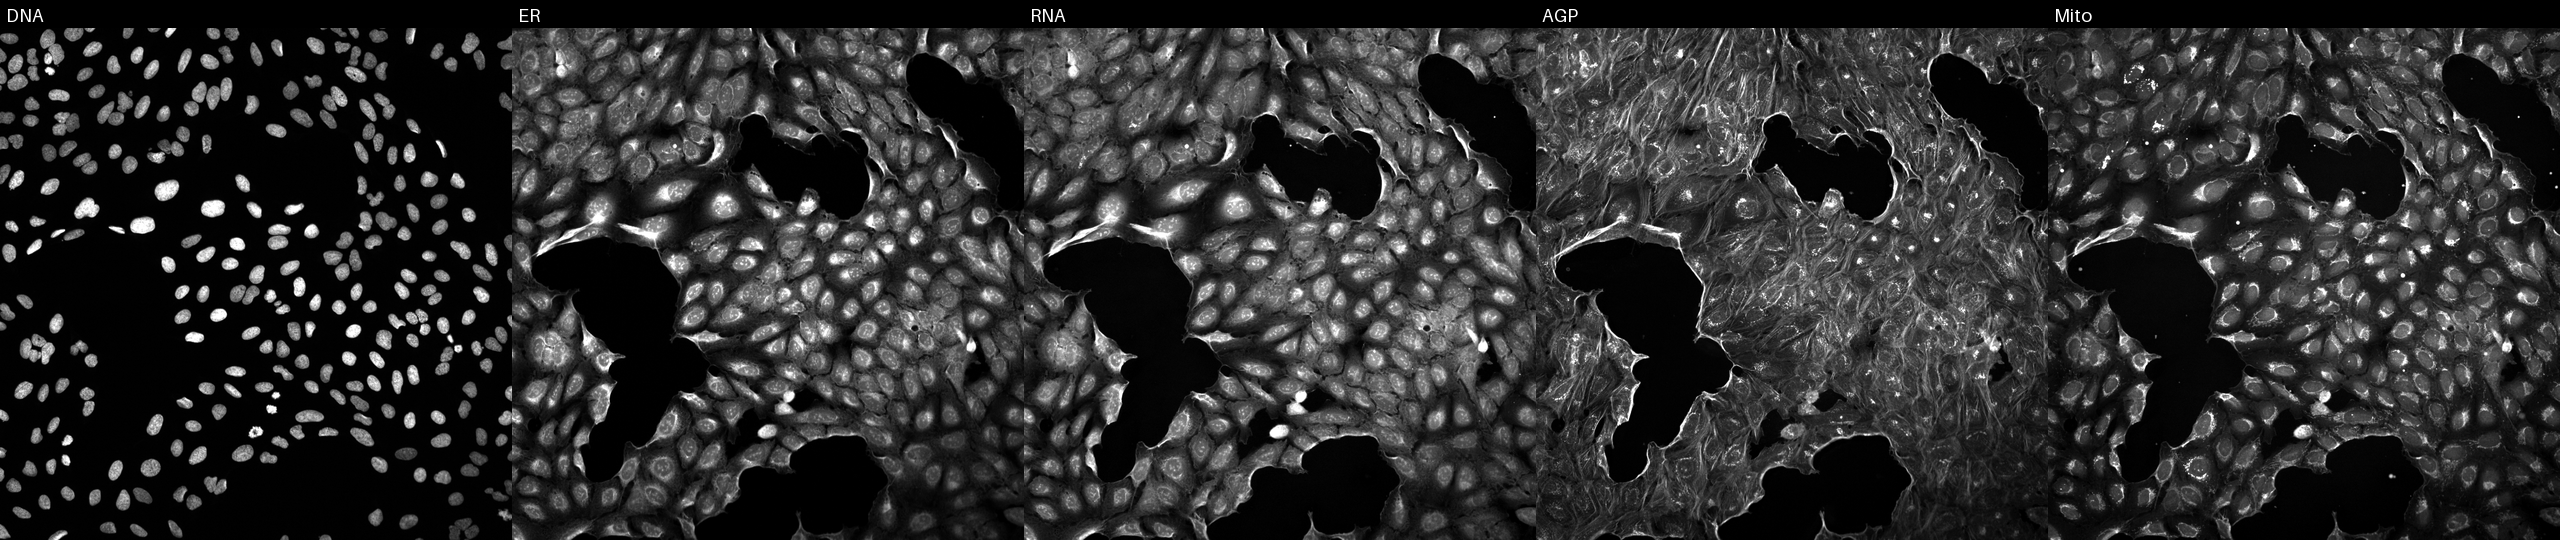
Five-channel Cell Painting image of U2OS cells treated with a small-molecule compound (InChIKey ZNNLBTZKUZBEKO-UHFFFAOYSA-N). Channels (left→right): DNA, ER, RNA, AGP, and Mito. Source 5, plate ACPJUM051, well O15.